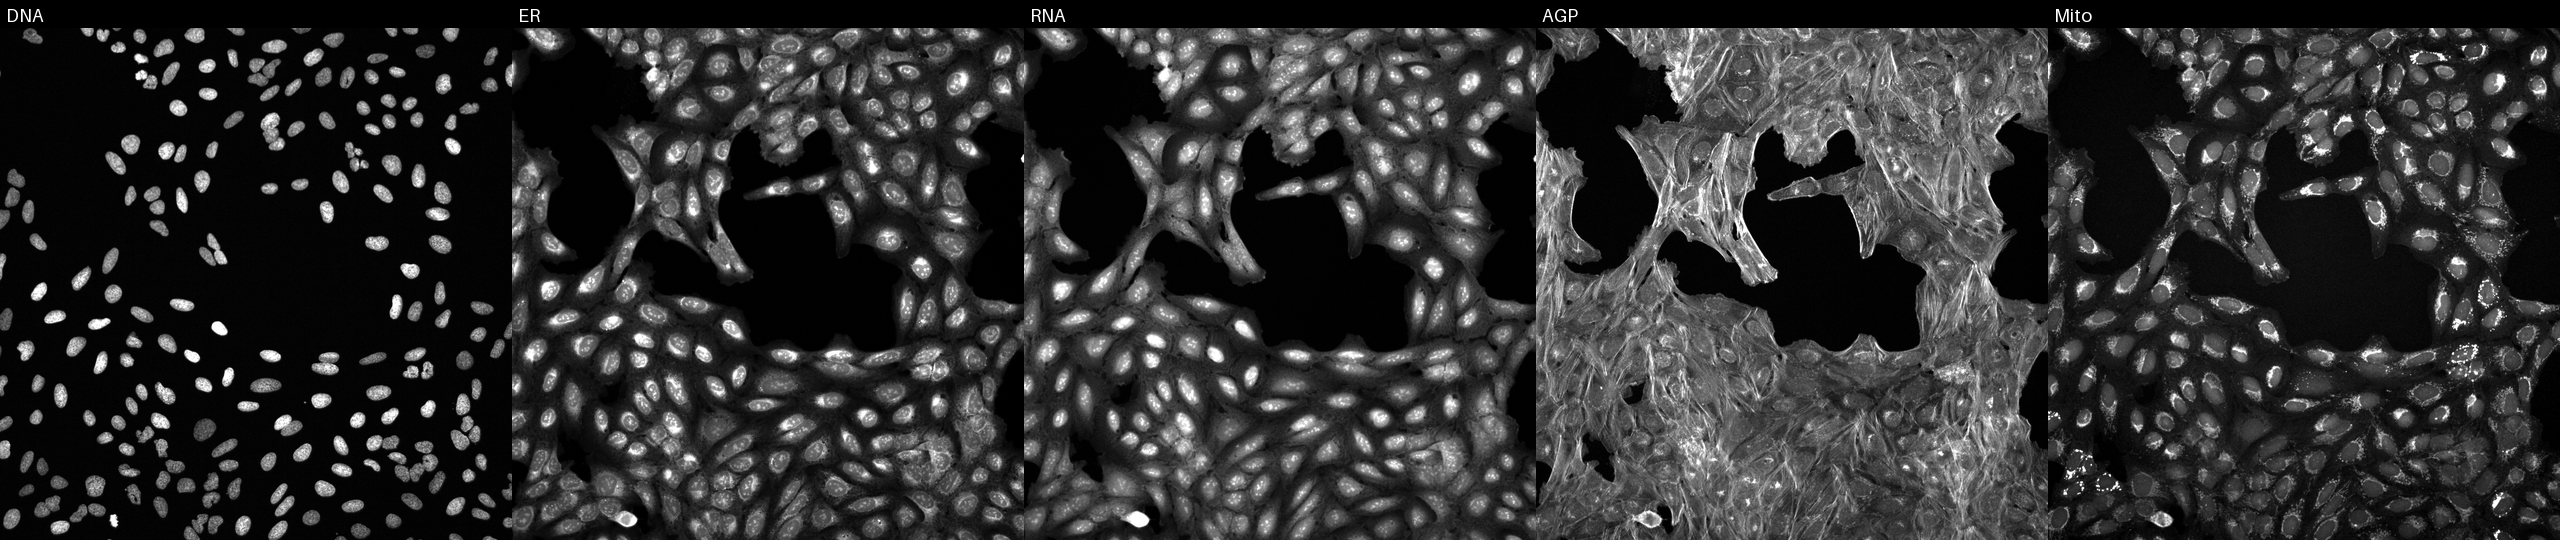
Five-channel Cell Painting image of U2OS cells treated with a small-molecule compound (InChIKey XPTQXWSLRCPYDN-UHFFFAOYSA-N) (JUMP id JCP2022_105233). The five panels, left to right, show DNA, ER, RNA, AGP, and Mito. Source 6, plate 110000293083, well M09.